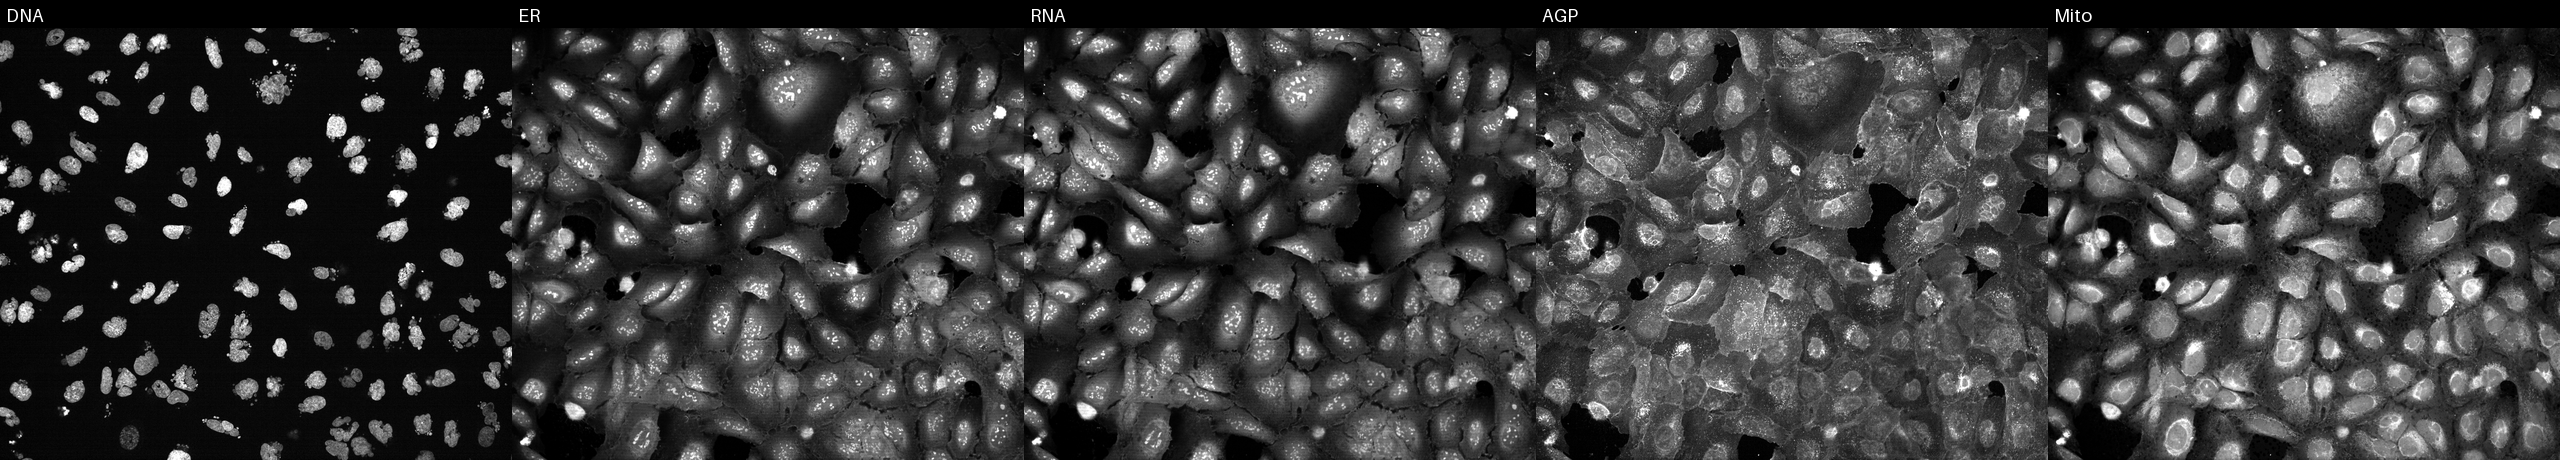
JUMP Cell Painting — CRISPR plate. U2OS cells exposed to the positive-control compound AMG900 (JUMP id JCP2022_037716). Channels (left→right): DNA (nuclei); ER (endoplasmic reticulum); RNA (nucleoli and cytoplasmic RNA); AGP (actin cytoskeleton, Golgi, and plasma membrane); Mito (mitochondria). Source 13, plate CP-CC9-R1-02, well F24.